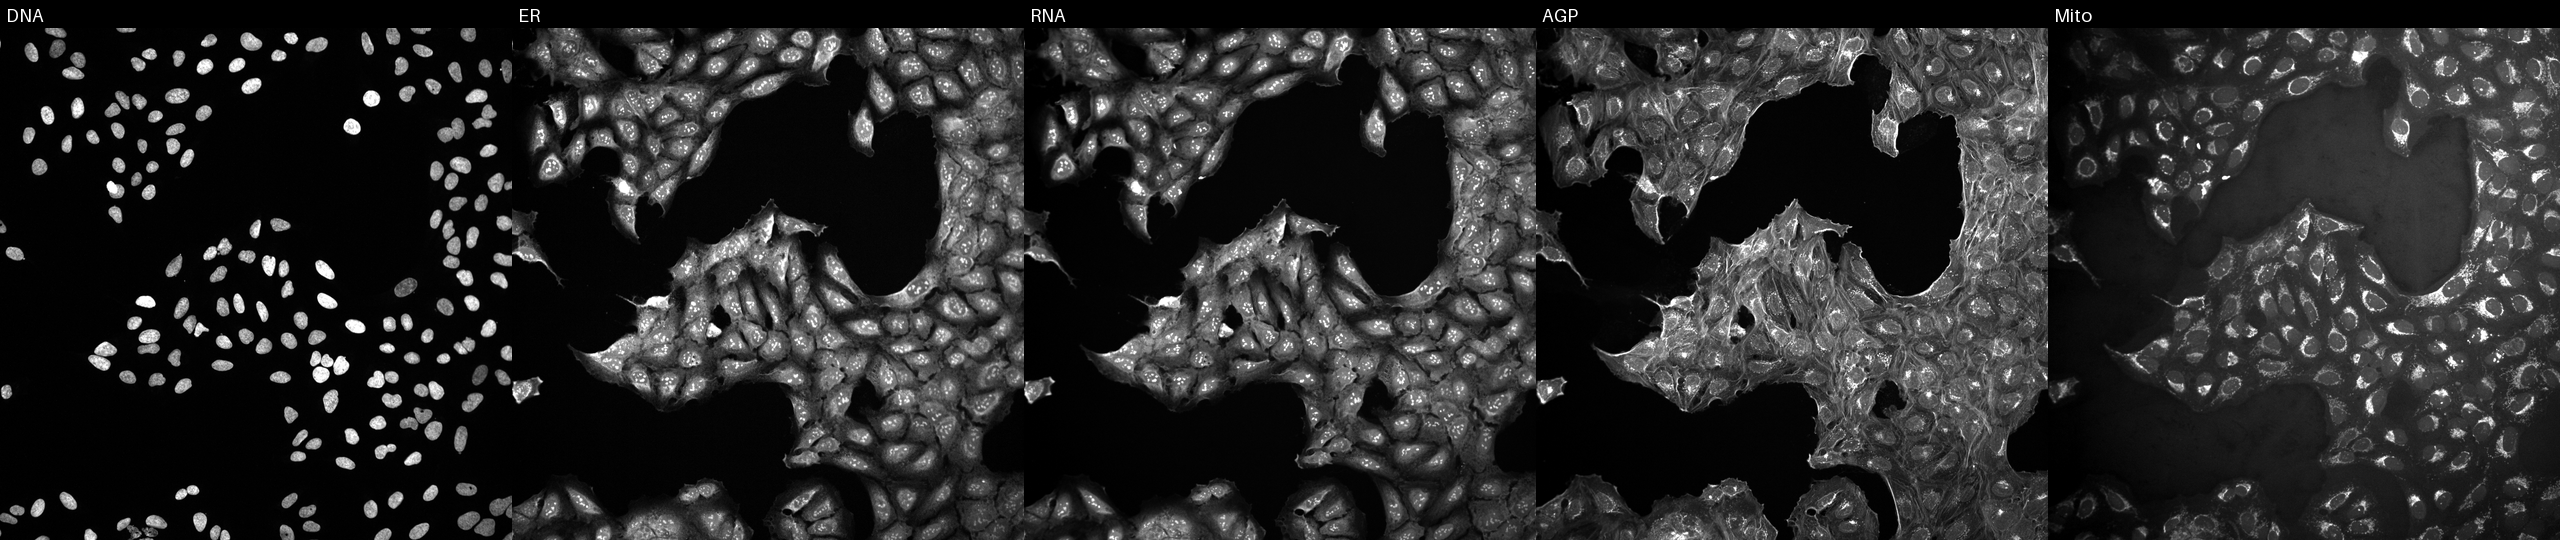
This image strip shows the five Cell Painting channels for a single field of U2OS cells untreated (empty-well control) (JUMP id JCP2022_999999). Channels (left→right): DNA, ER, RNA, AGP, and Mito. Source 10, plate Dest210531-152149, well L16.